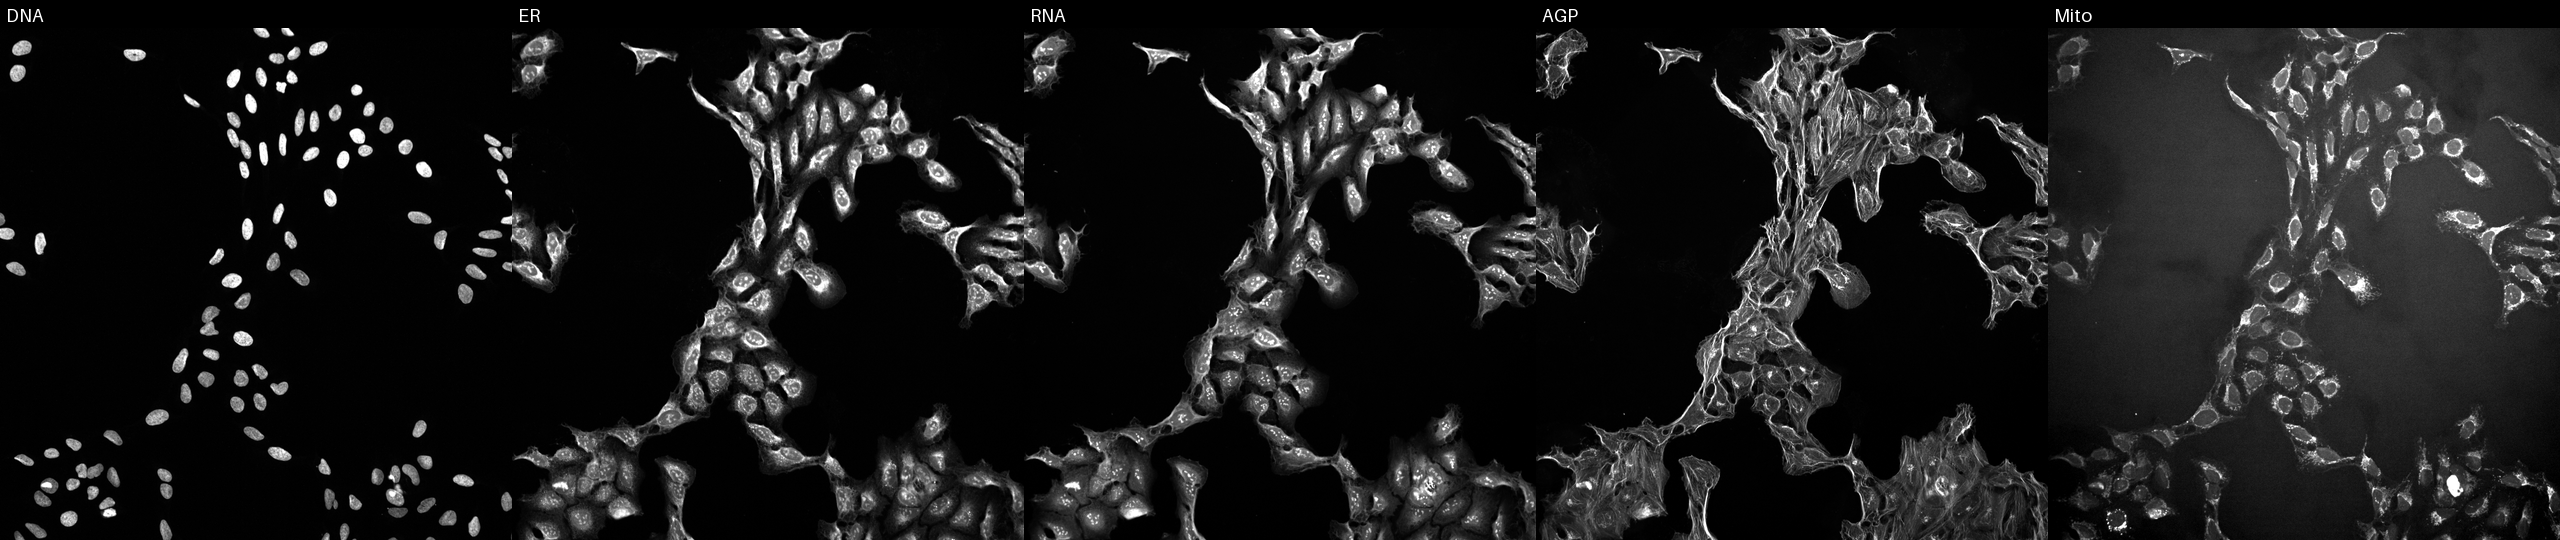
JUMP Cell Painting — TARGET2 plate. U2OS cells treated with a small-molecule compound (InChIKey FERIUCNNQQJTOY-UHFFFAOYSA-N). Channels (left→right): DNA, ER, RNA, AGP, and Mito. Source 10, plate Dest210727-153003, well A16.